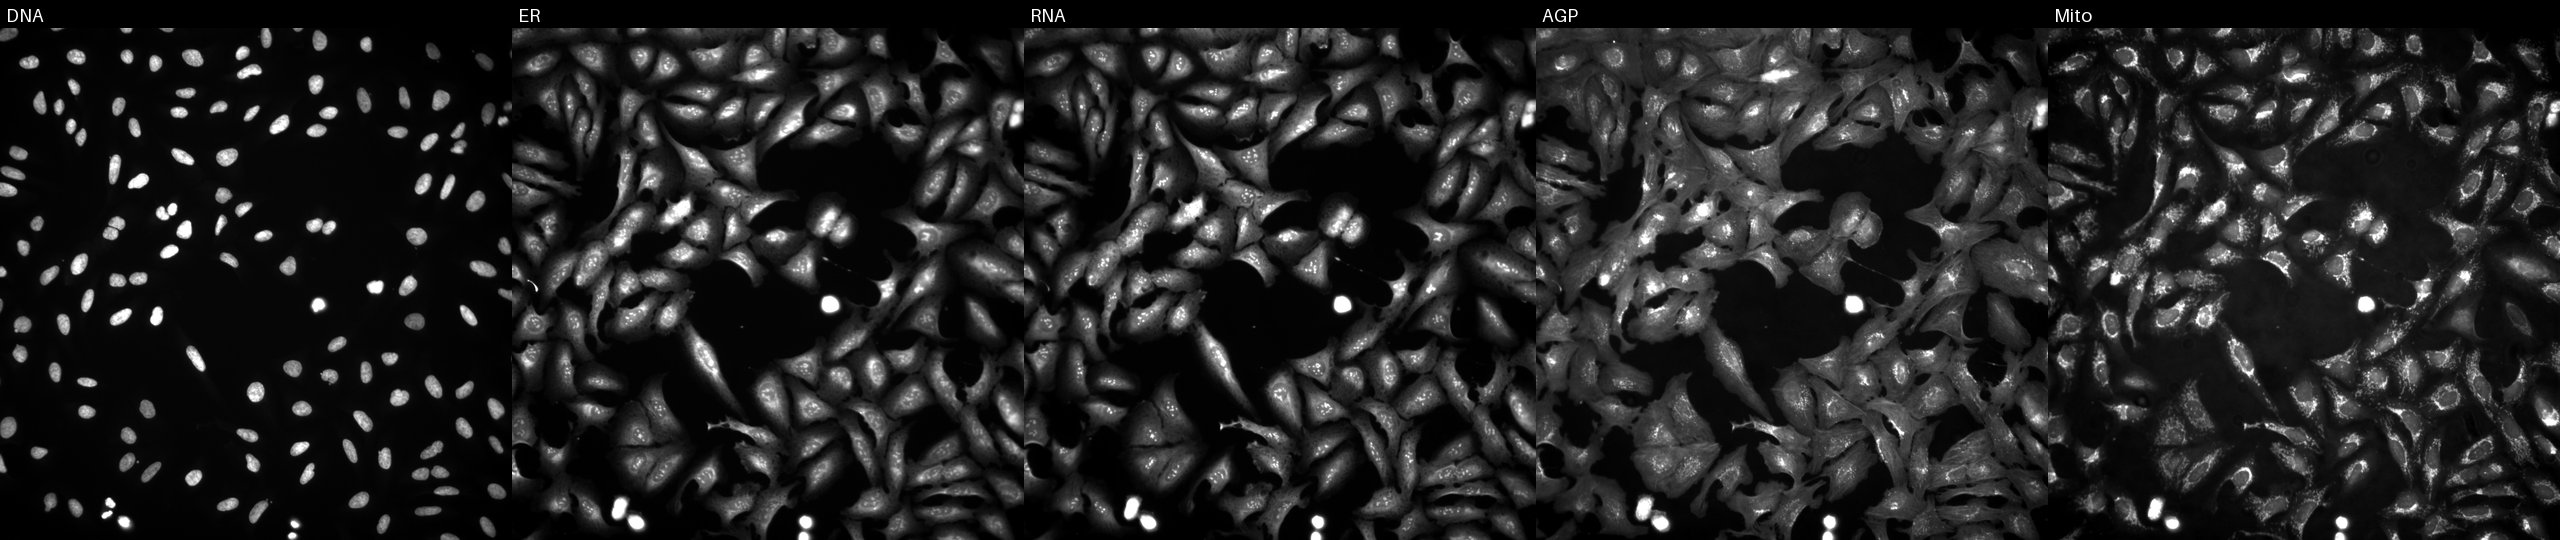
This image strip shows the five Cell Painting channels for a single field of U2OS cells transduced with an ORF construct for NOTCH2NLA (JUMP id JCP2022_915120). The five panels, left to right, show DNA, ER, RNA, AGP, and Mito. Source 4, plate BR00124787, well D20.